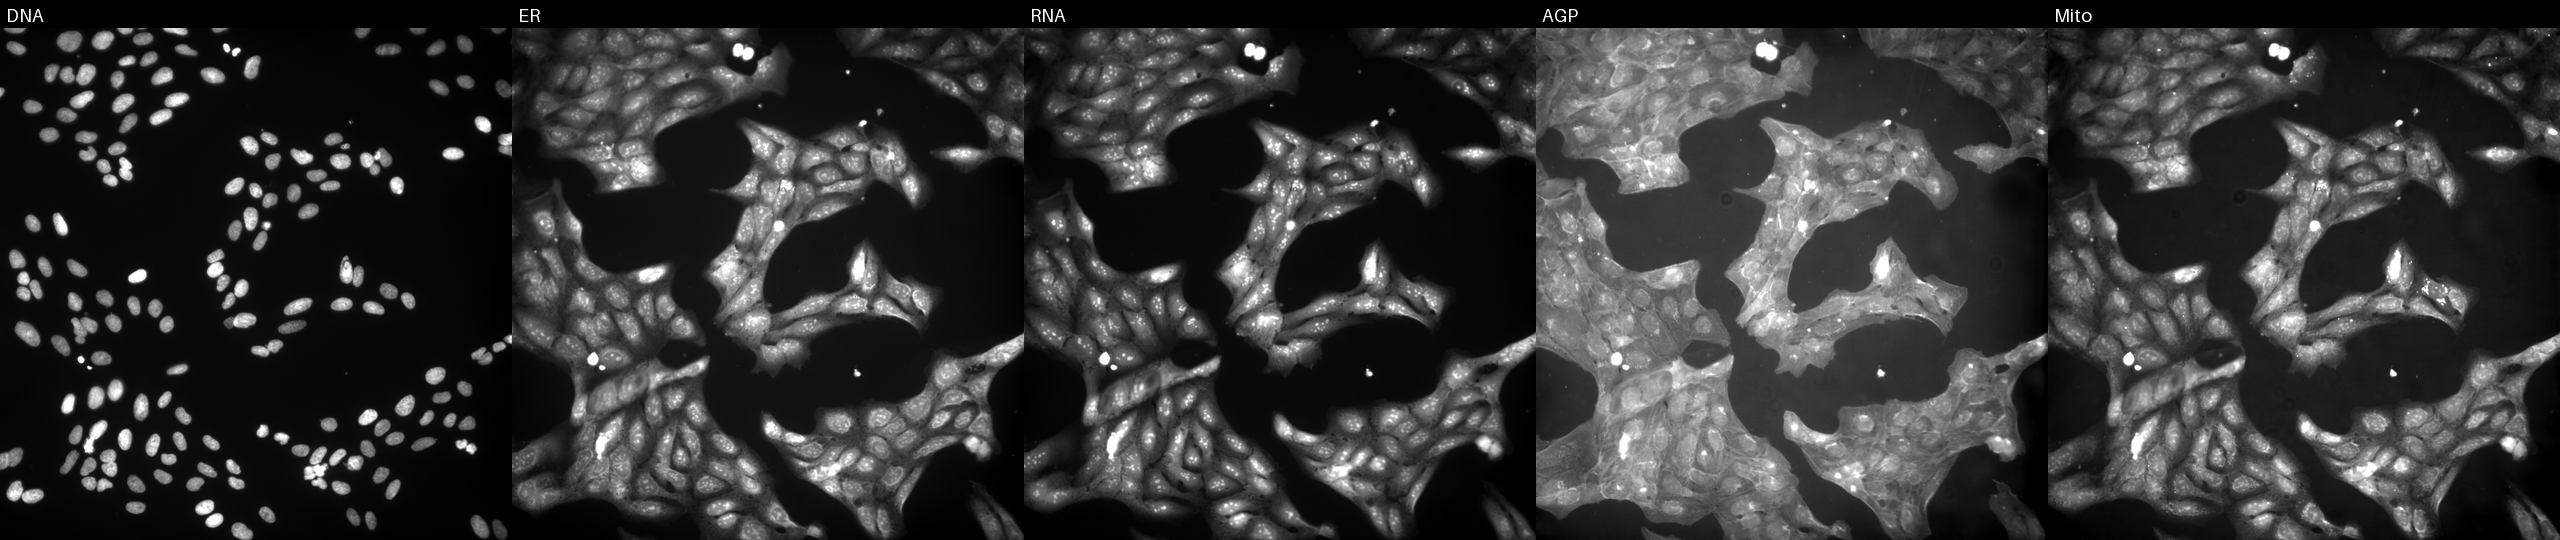
Panels show, left to right, DNA (nuclei); ER (endoplasmic reticulum); RNA (nucleoli and cytoplasmic RNA); AGP (actin cytoskeleton, Golgi, and plasma membrane); Mito (mitochondria). U2OS osteosarcoma cells exposed to a small-molecule compound. Cell Painting assay, JUMP-CP dataset.